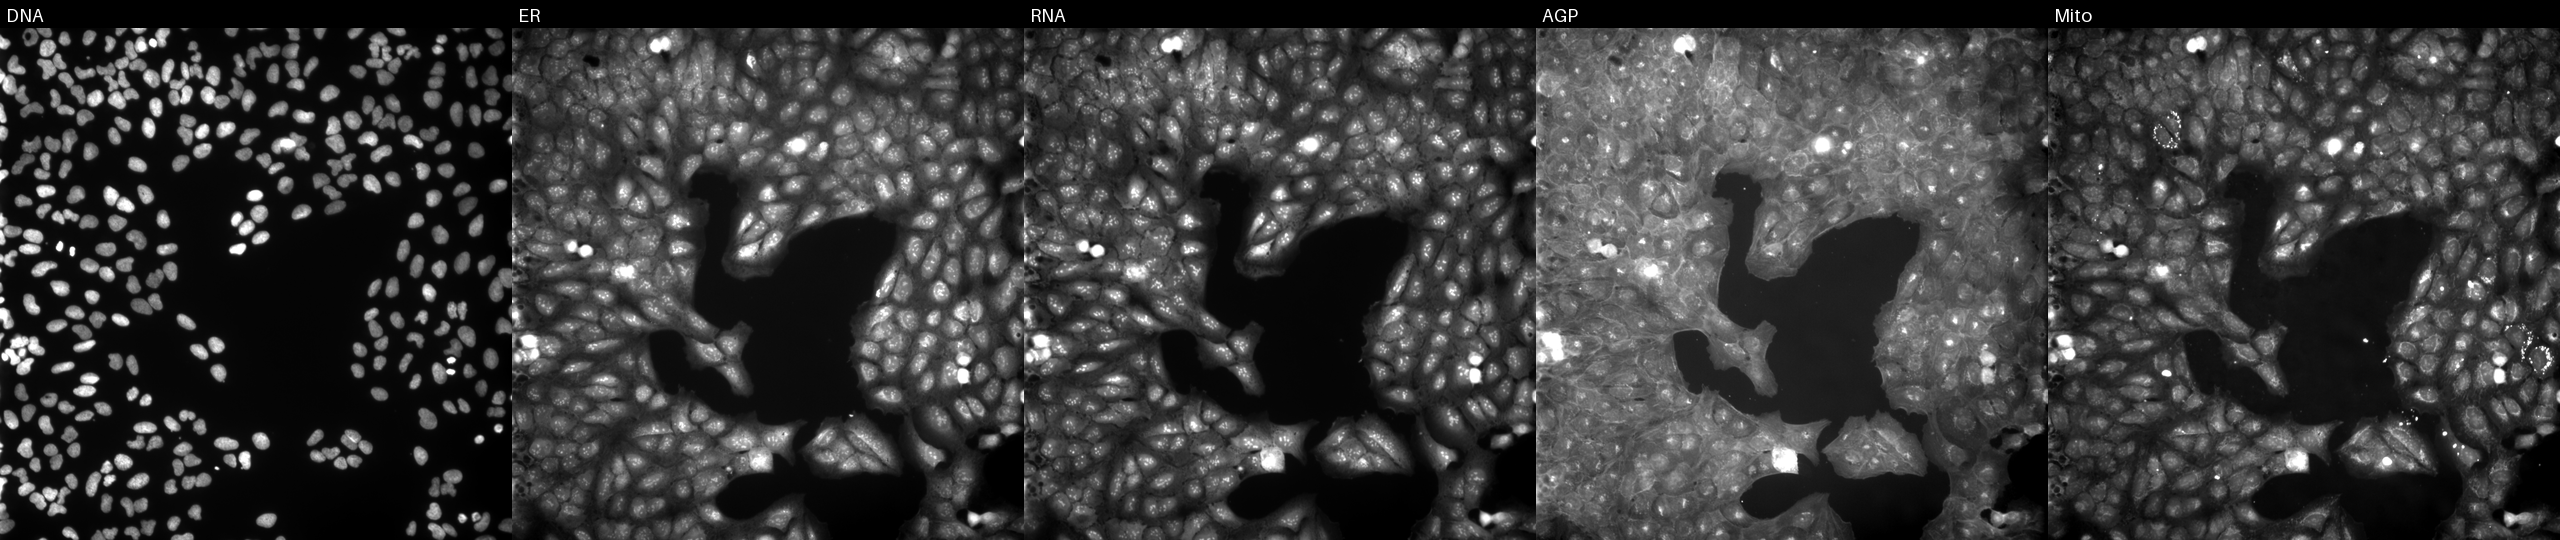
U2OS cells, Cell Painting assay, treated with a small-molecule compound. Channels (left→right): DNA, ER, RNA, AGP, and Mito. Each panel is percentile-stretched 16-bit fluorescence.